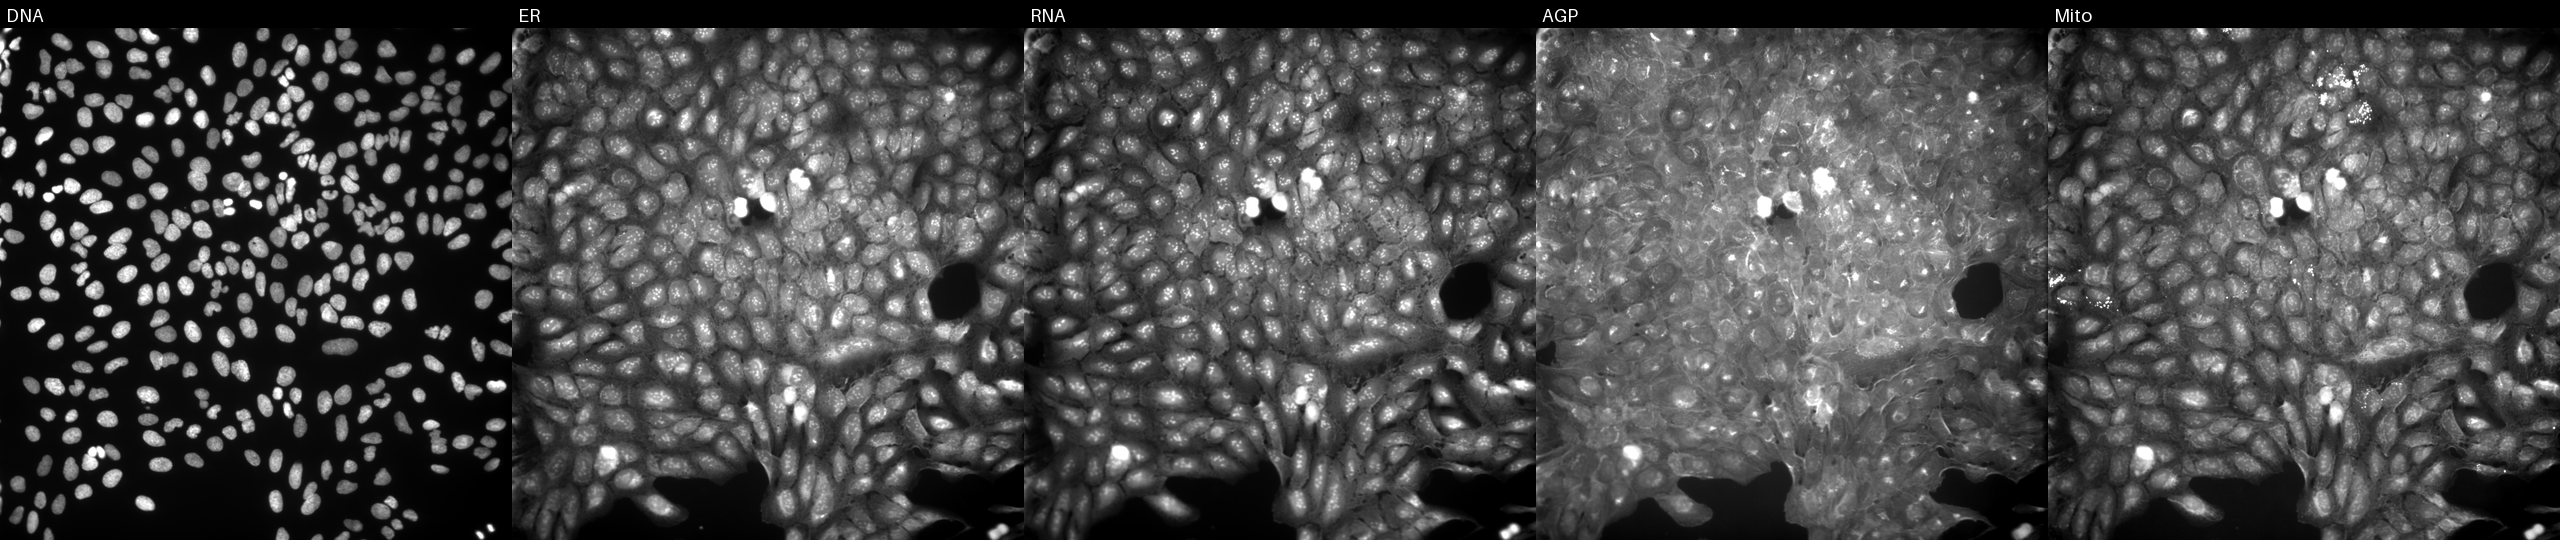
From left to right: DNA (nuclei); ER (endoplasmic reticulum); RNA (nucleoli and cytoplasmic RNA); AGP (actin cytoskeleton, Golgi, and plasma membrane); Mito (mitochondria). U2OS osteosarcoma cells exposed to a small-molecule compound (InChIKey KONXUFXACZVAGG-UHFFFAOYSA-N) (JUMP id JCP2022_045956). Cell Painting assay, JUMP-CP dataset.